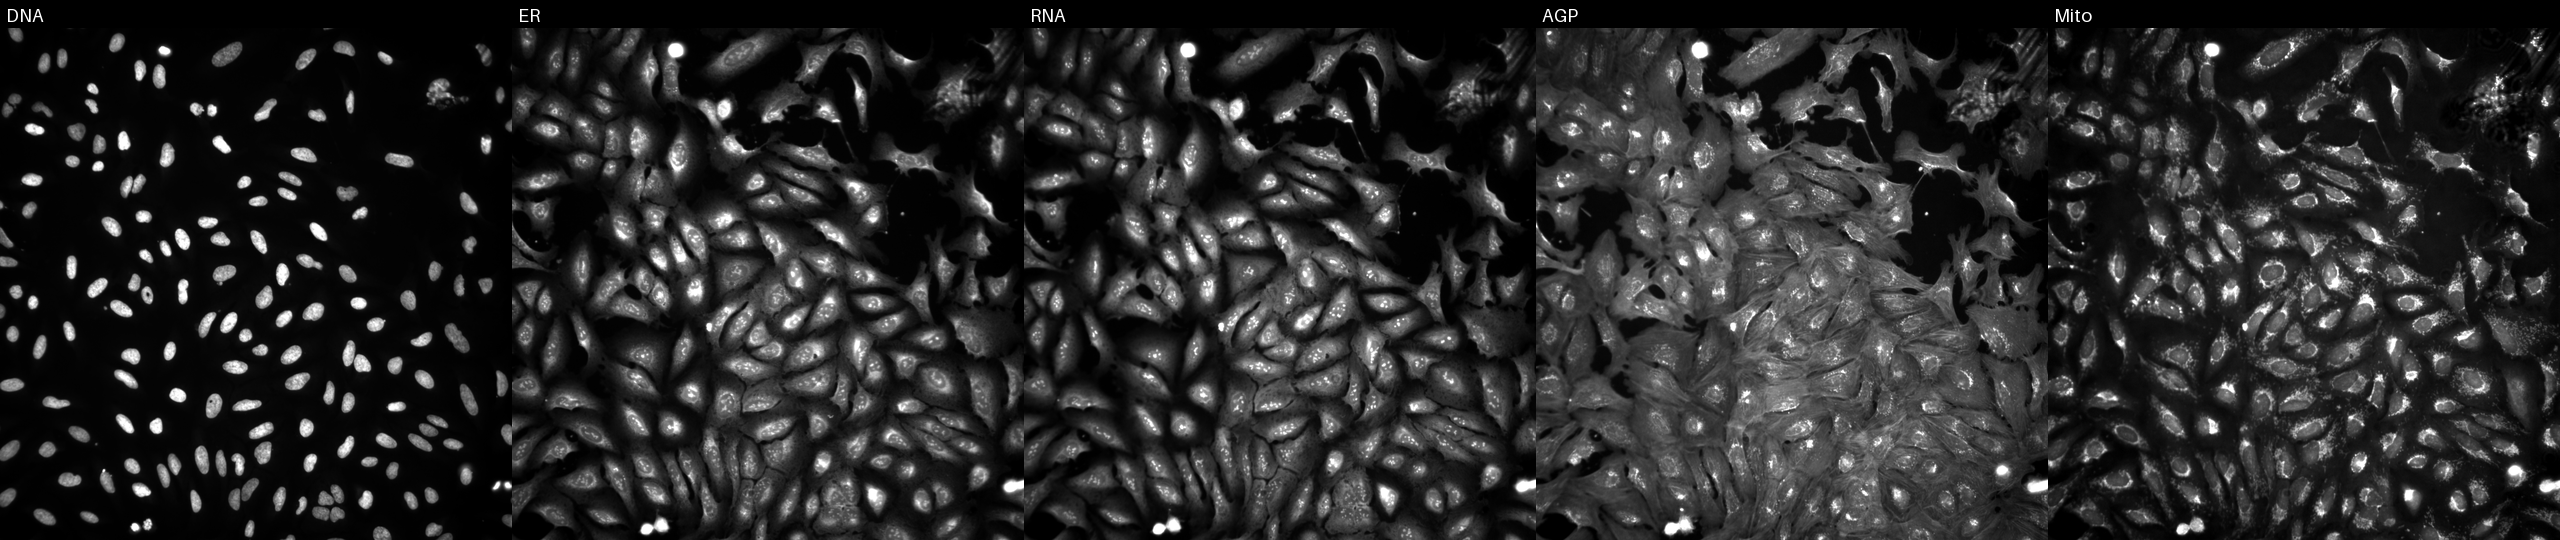
Panels show, left to right, DNA, ER, RNA, AGP, and Mito. U2OS osteosarcoma cells exposed to the positive-control compound quinidine. Cell Painting assay, JUMP-CP dataset. Source 4, plate BR00123945, well P23.